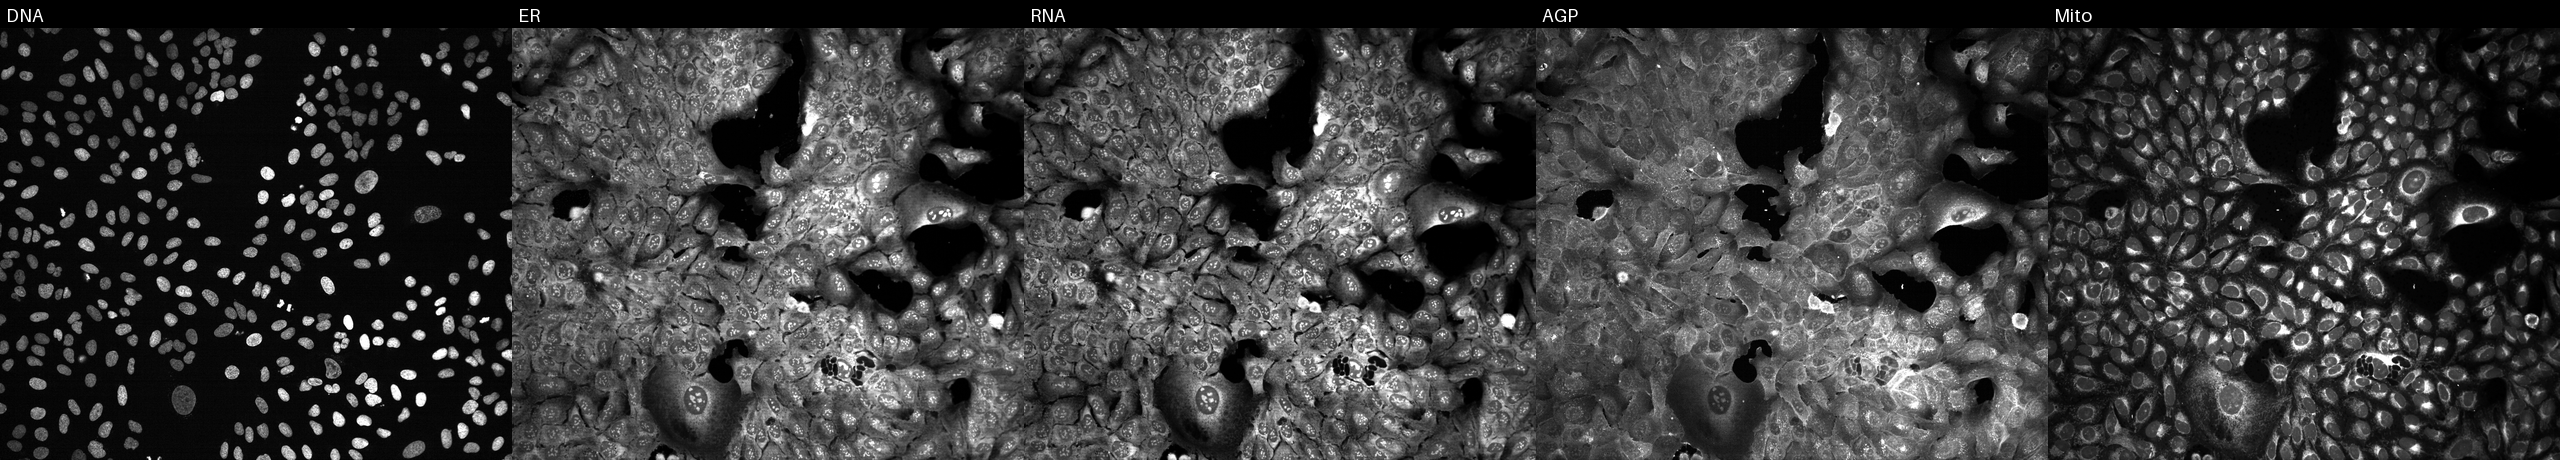
JUMP Cell Painting — CRISPR plate. U2OS cells with no CRISPR guide (negative control). Channels (left→right): DNA (nuclei); ER (endoplasmic reticulum); RNA (nucleoli and cytoplasmic RNA); AGP (actin cytoskeleton, Golgi, and plasma membrane); Mito (mitochondria).